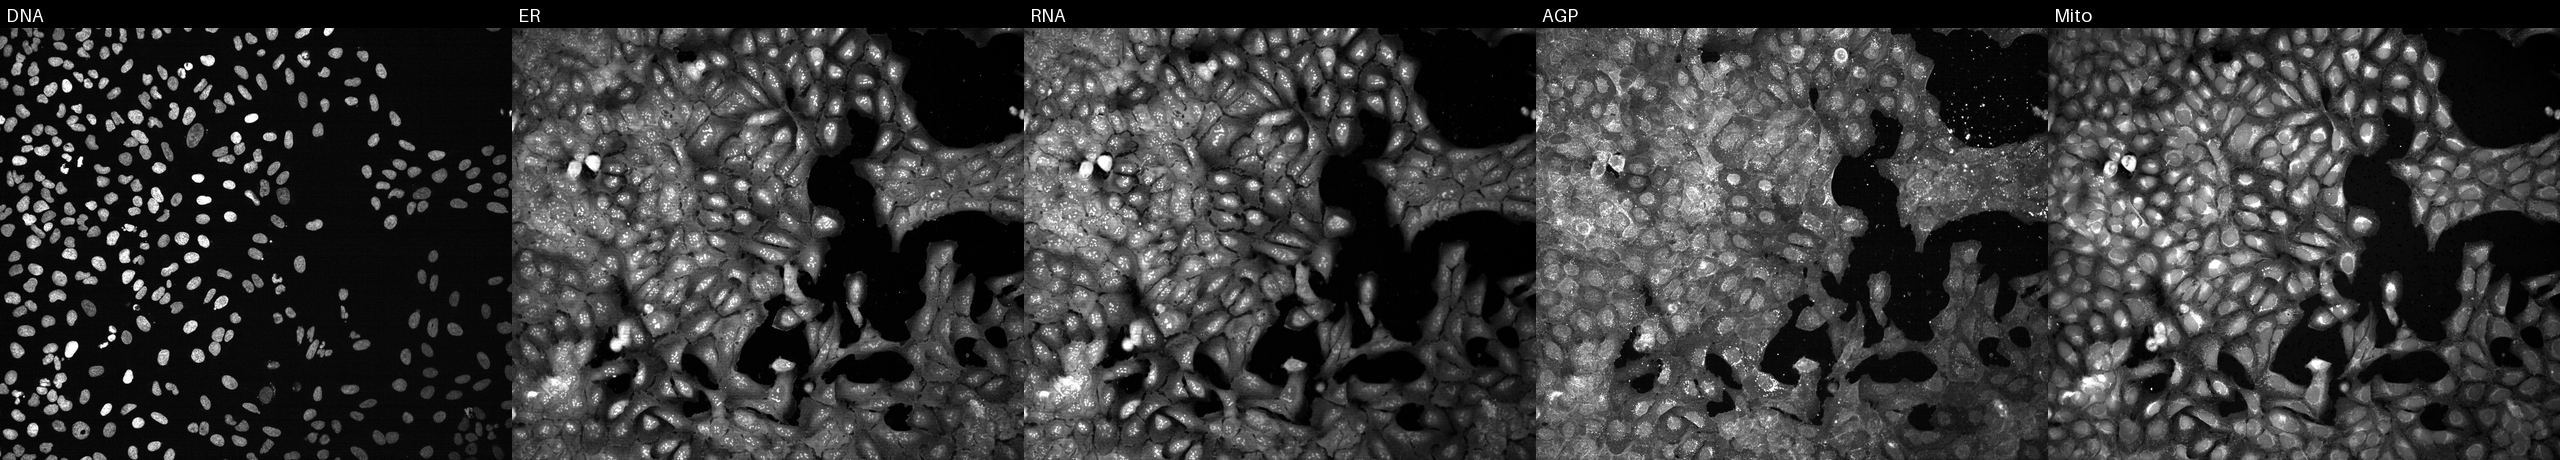
The five panels, left to right, show DNA (nuclei); ER (endoplasmic reticulum); RNA (nucleoli and cytoplasmic RNA); AGP (actin cytoskeleton, Golgi, and plasma membrane); Mito (mitochondria). U2OS osteosarcoma cells CRISPR-edited to disrupt SLC15A4 (JUMP id JCP2022_806383). Cell Painting assay, JUMP-CP dataset. Source 13, plate CP-CC9-R1-02, well K18.